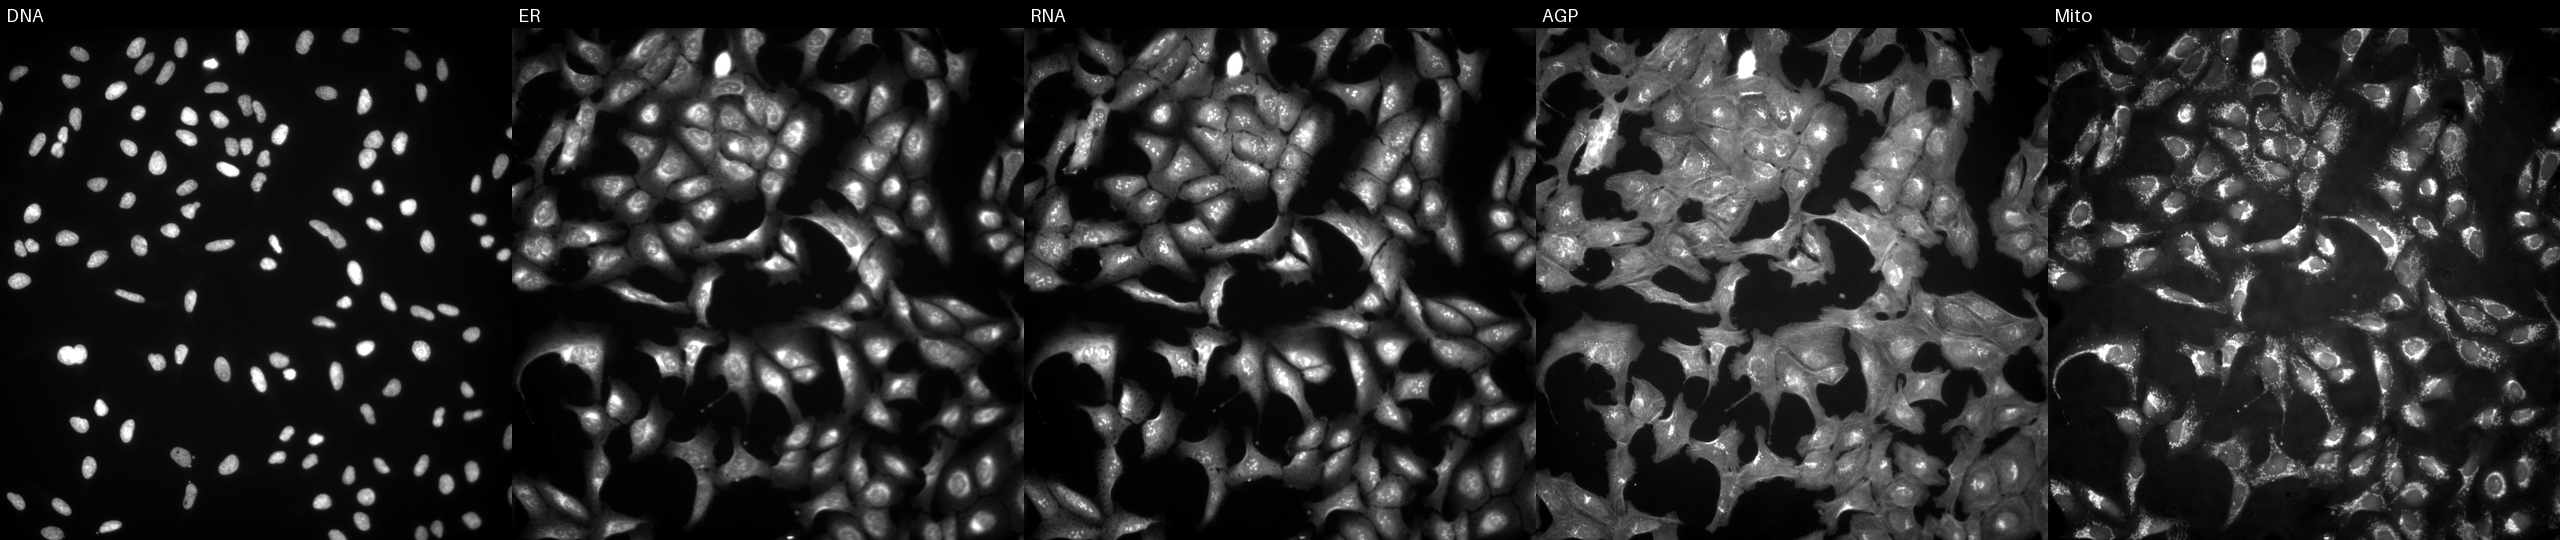
Five-channel Cell Painting image of U2OS cells with HSD3B2 overexpressed (ORF) (JUMP id JCP2022_900740). Panels show, left to right, DNA (nuclei); ER (endoplasmic reticulum); RNA (nucleoli and cytoplasmic RNA); AGP (actin cytoskeleton, Golgi, and plasma membrane); Mito (mitochondria). Source 4, plate BR00123509, well A23.